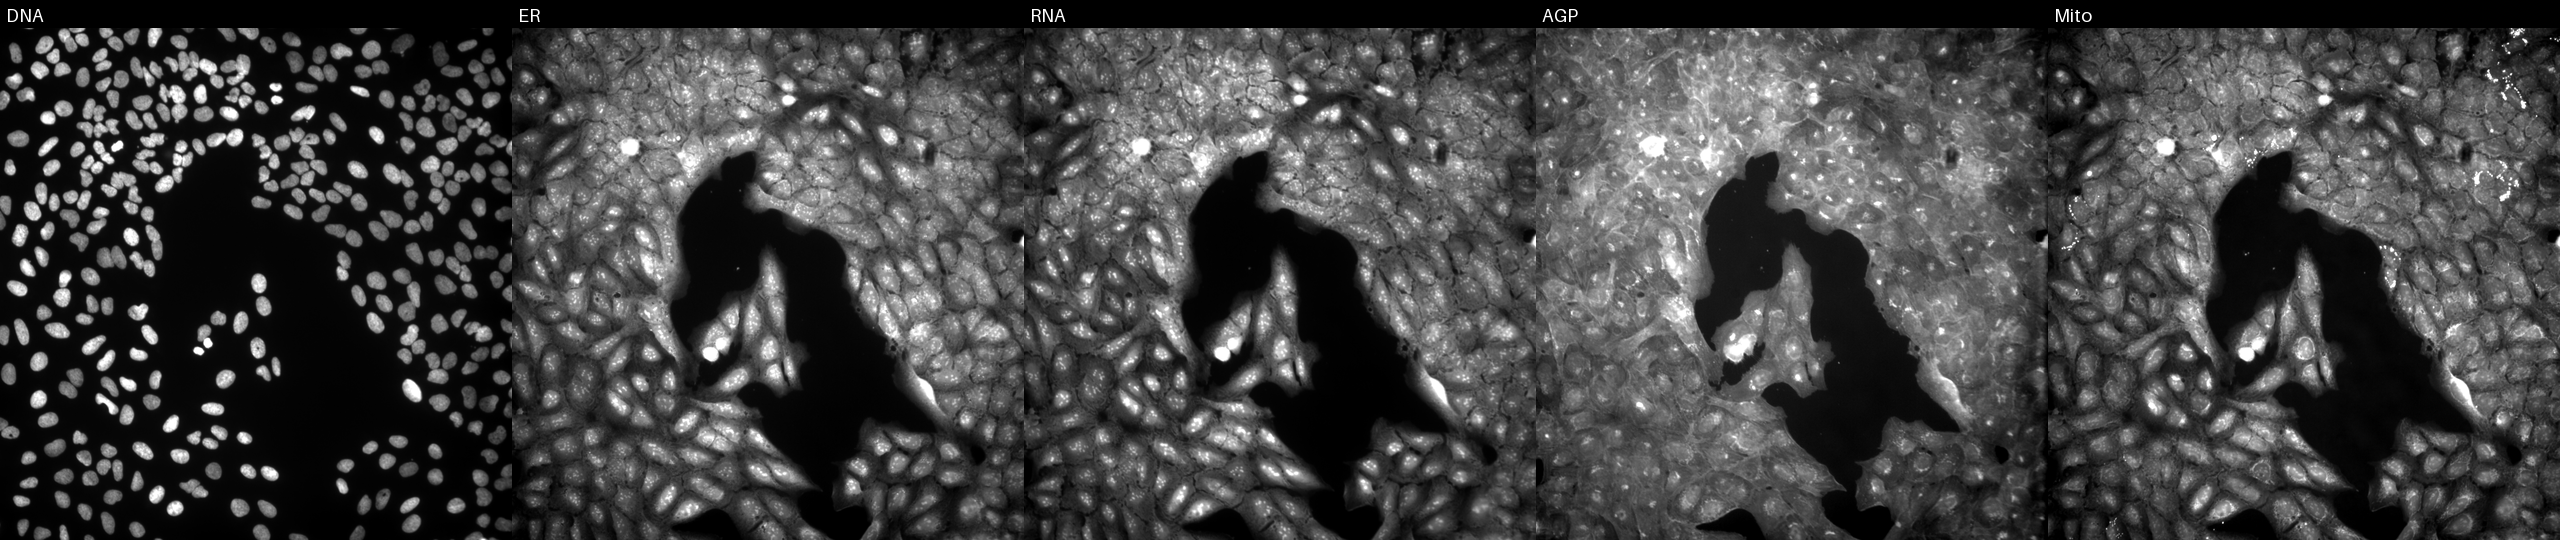
U2OS cells, Cell Painting assay, perturbed with a small-molecule compound (InChIKey BGDYWGHYOLNDJU-UHFFFAOYSA-N). From left to right: DNA (nuclei); ER (endoplasmic reticulum); RNA (nucleoli and cytoplasmic RNA); AGP (actin cytoskeleton, Golgi, and plasma membrane); Mito (mitochondria). Each panel is percentile-stretched 16-bit fluorescence. Source 9, plate GR00003382, well H33.